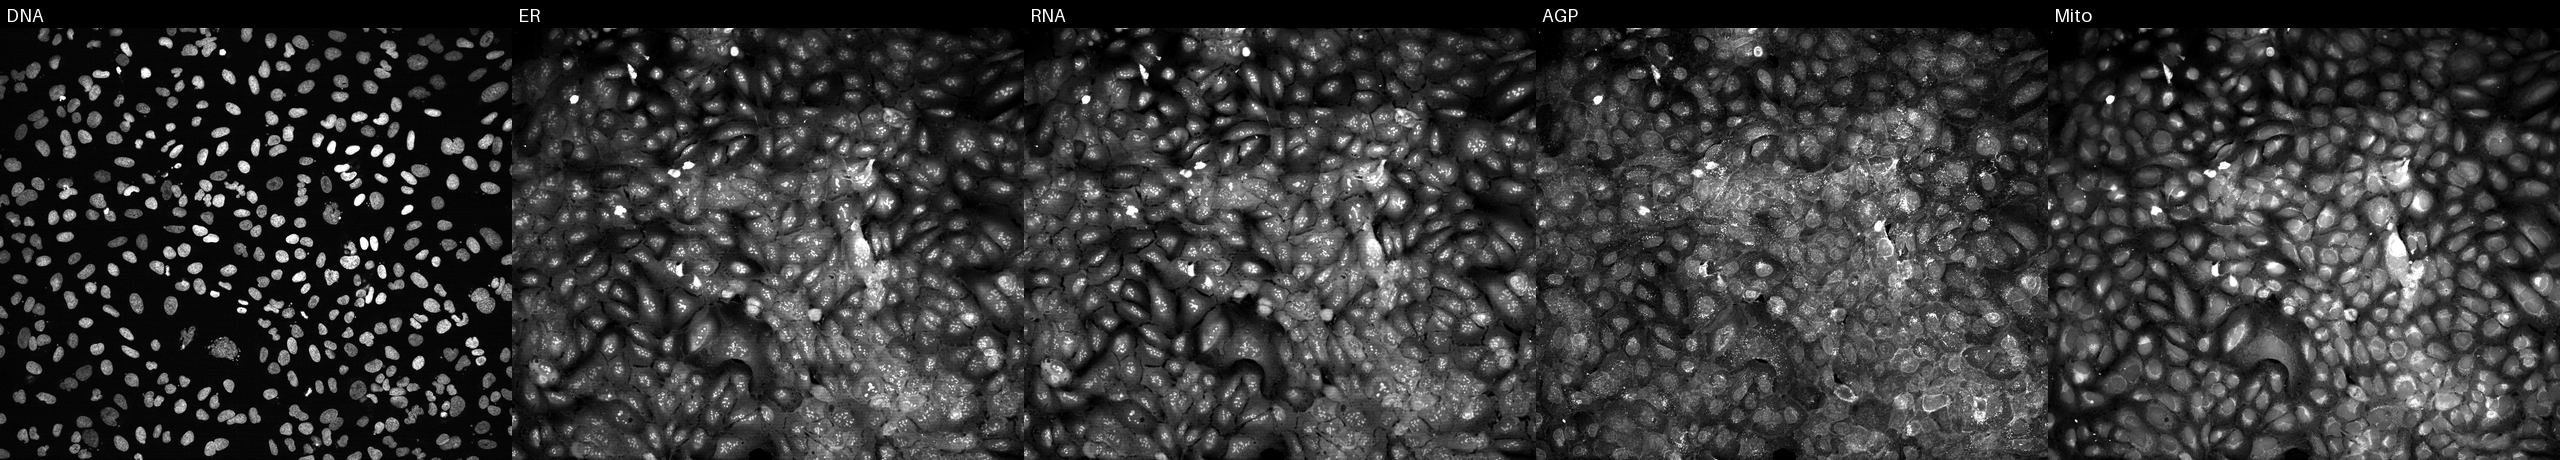
U2OS cells, Cell Painting assay, CRISPR-edited to disrupt COQ6. The five panels, left to right, show DNA, ER, RNA, AGP, and Mito. Each panel is percentile-stretched 16-bit fluorescence.